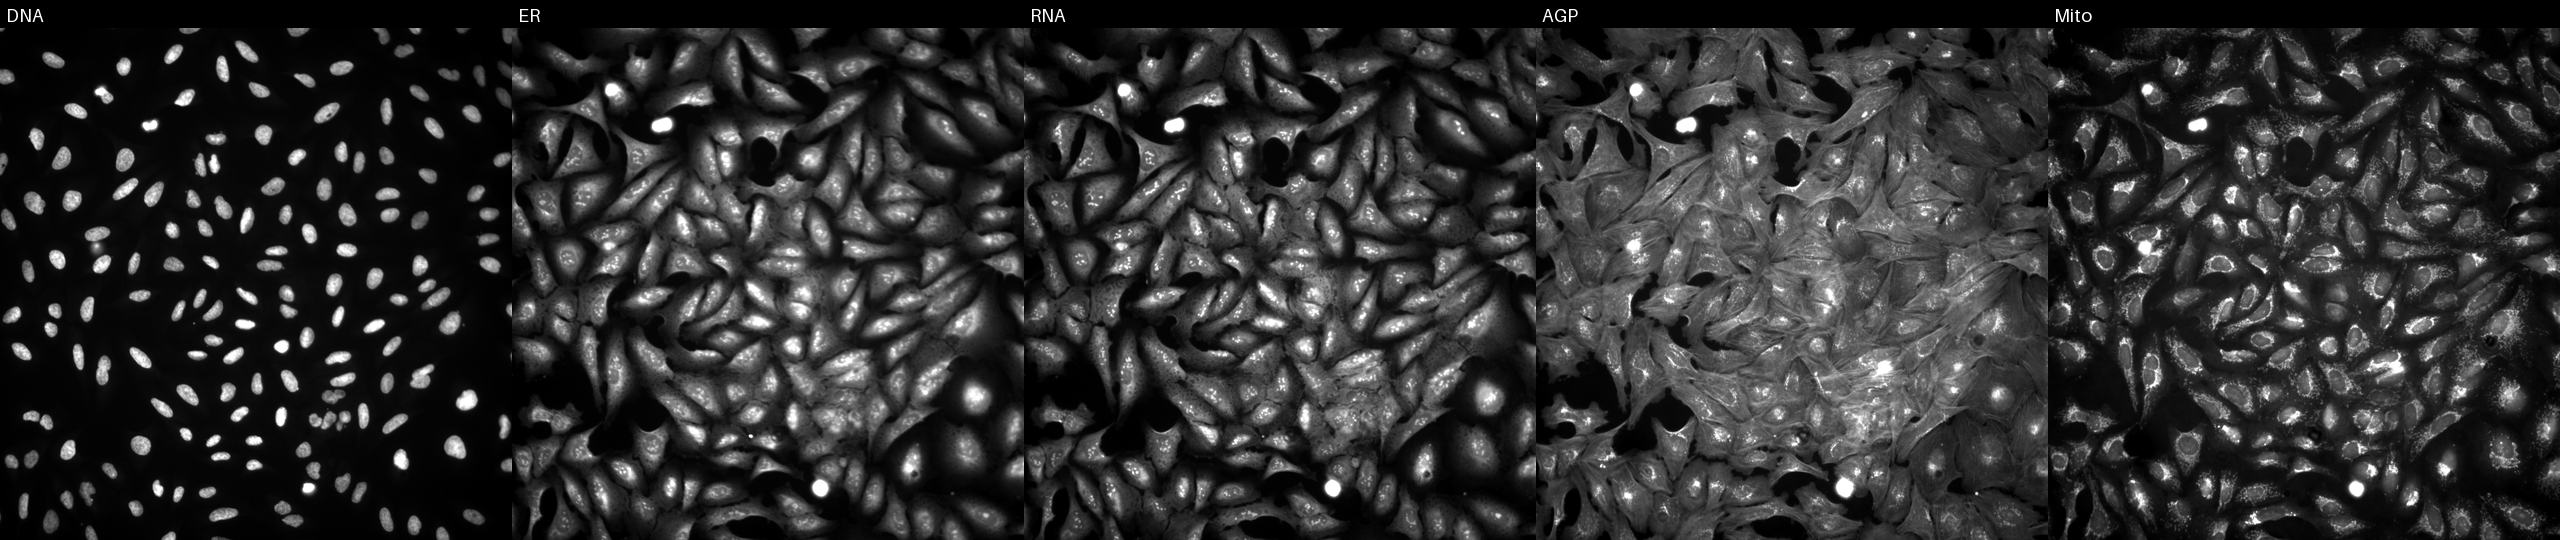
JUMP Cell Painting — ORF plate. U2OS cells expressing LUCIFERASE (ORF negative control) (JUMP id JCP2022_915130). The five panels, left to right, show Hoechst 33342, concanavalin A, SYTO 14, phalloidin and WGA, MitoTracker.